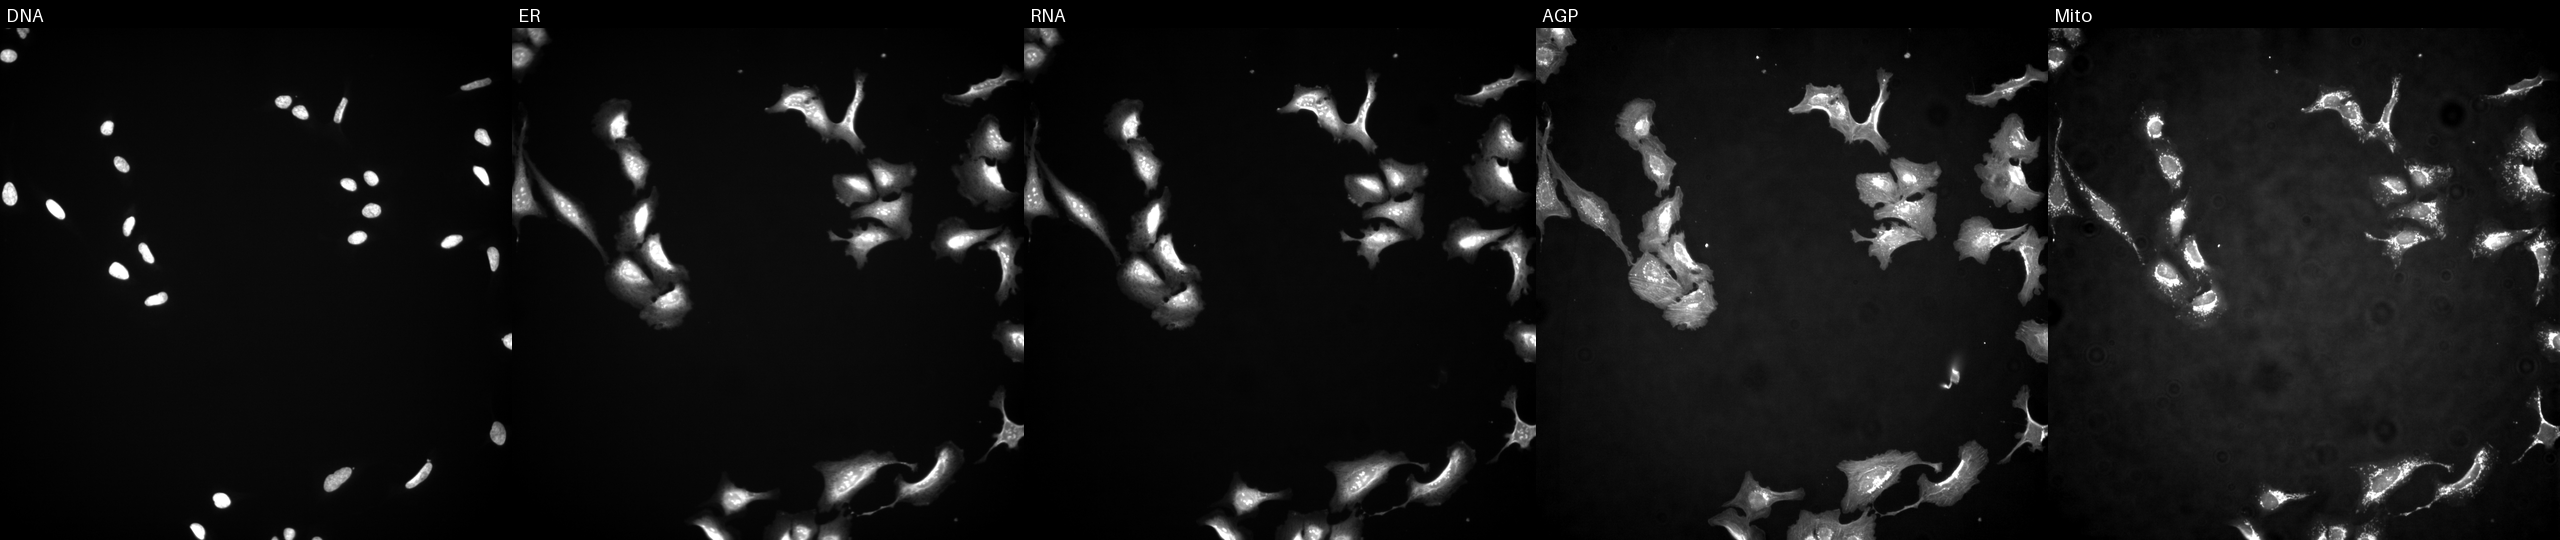
JUMP Cell Painting — ORF plate. U2OS cells overexpressing OSR2 via ORF transduction. Panels show, left to right, DNA, ER, RNA, AGP, and Mito.